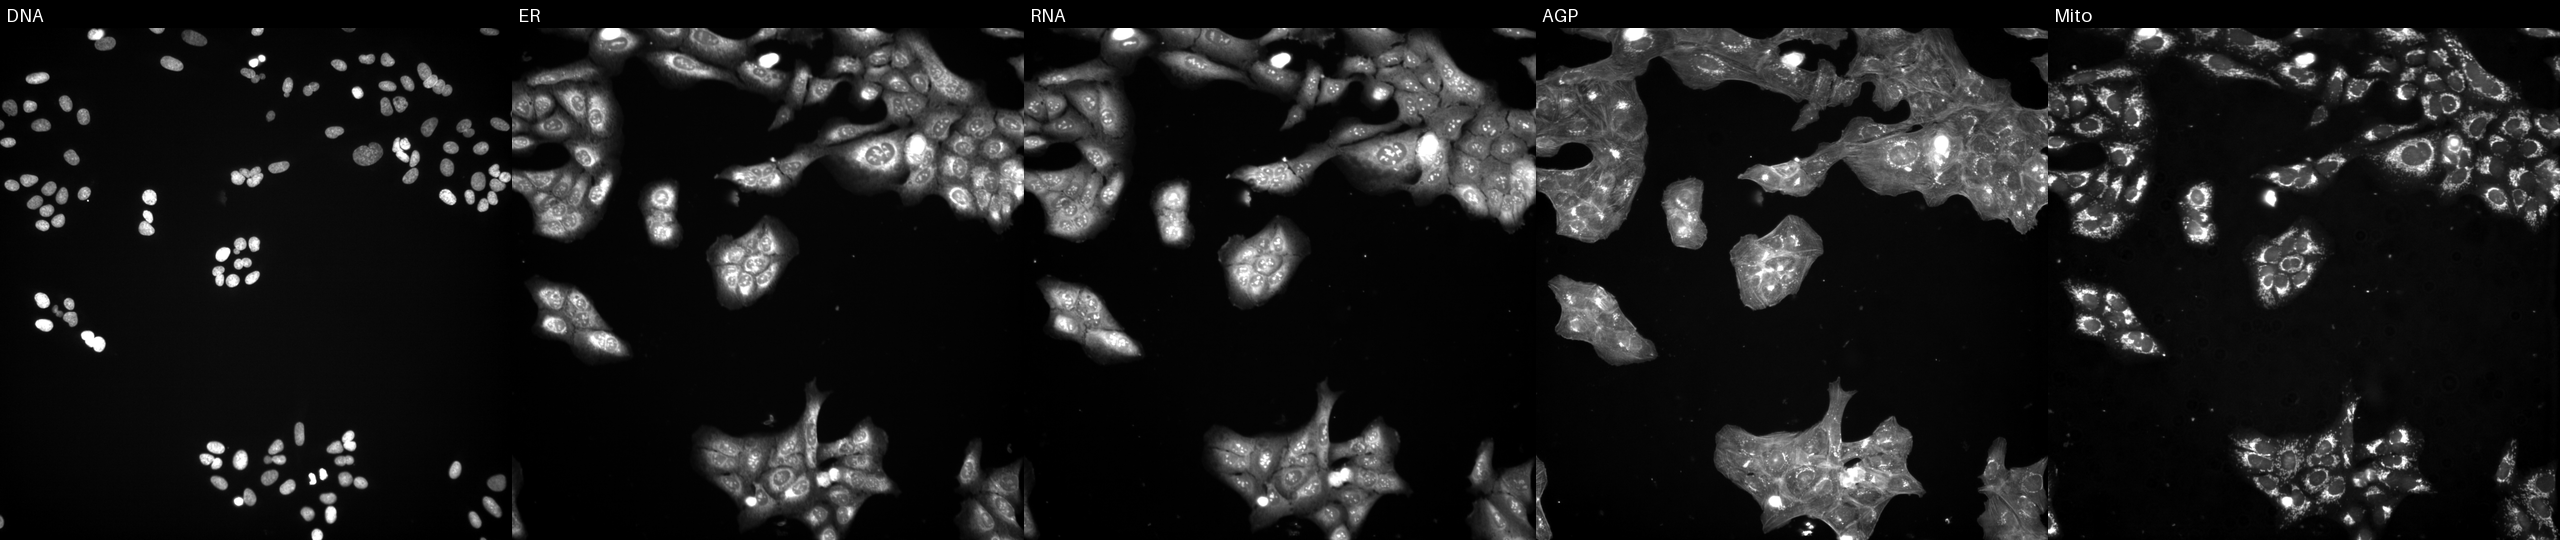
JUMP Cell Painting — COMPOUND plate. U2OS cells exposed to a small-molecule compound (JUMP id JCP2022_110757). Panels show, left to right, DNA (nuclei); ER (endoplasmic reticulum); RNA (nucleoli and cytoplasmic RNA); AGP (actin cytoskeleton, Golgi, and plasma membrane); Mito (mitochondria).